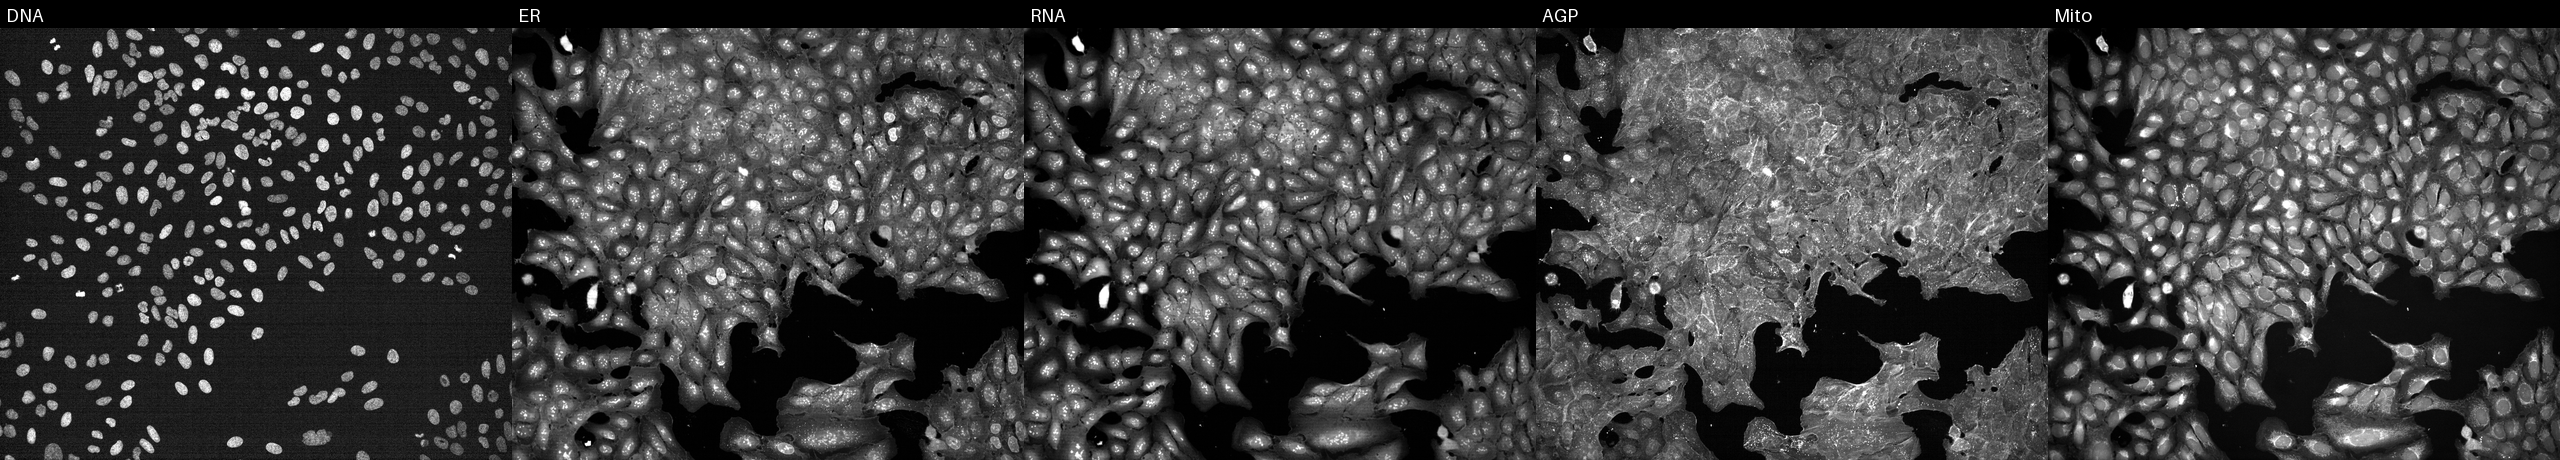
JUMP Cell Painting — TARGET2 plate. U2OS cells exposed to a small-molecule compound (InChIKey PKYKNPLSFOKASK-UHFFFAOYSA-N) (JUMP id JCP2022_069285). Channels (left→right): DNA (nuclei); ER (endoplasmic reticulum); RNA (nucleoli and cytoplasmic RNA); AGP (actin cytoskeleton, Golgi, and plasma membrane); Mito (mitochondria).